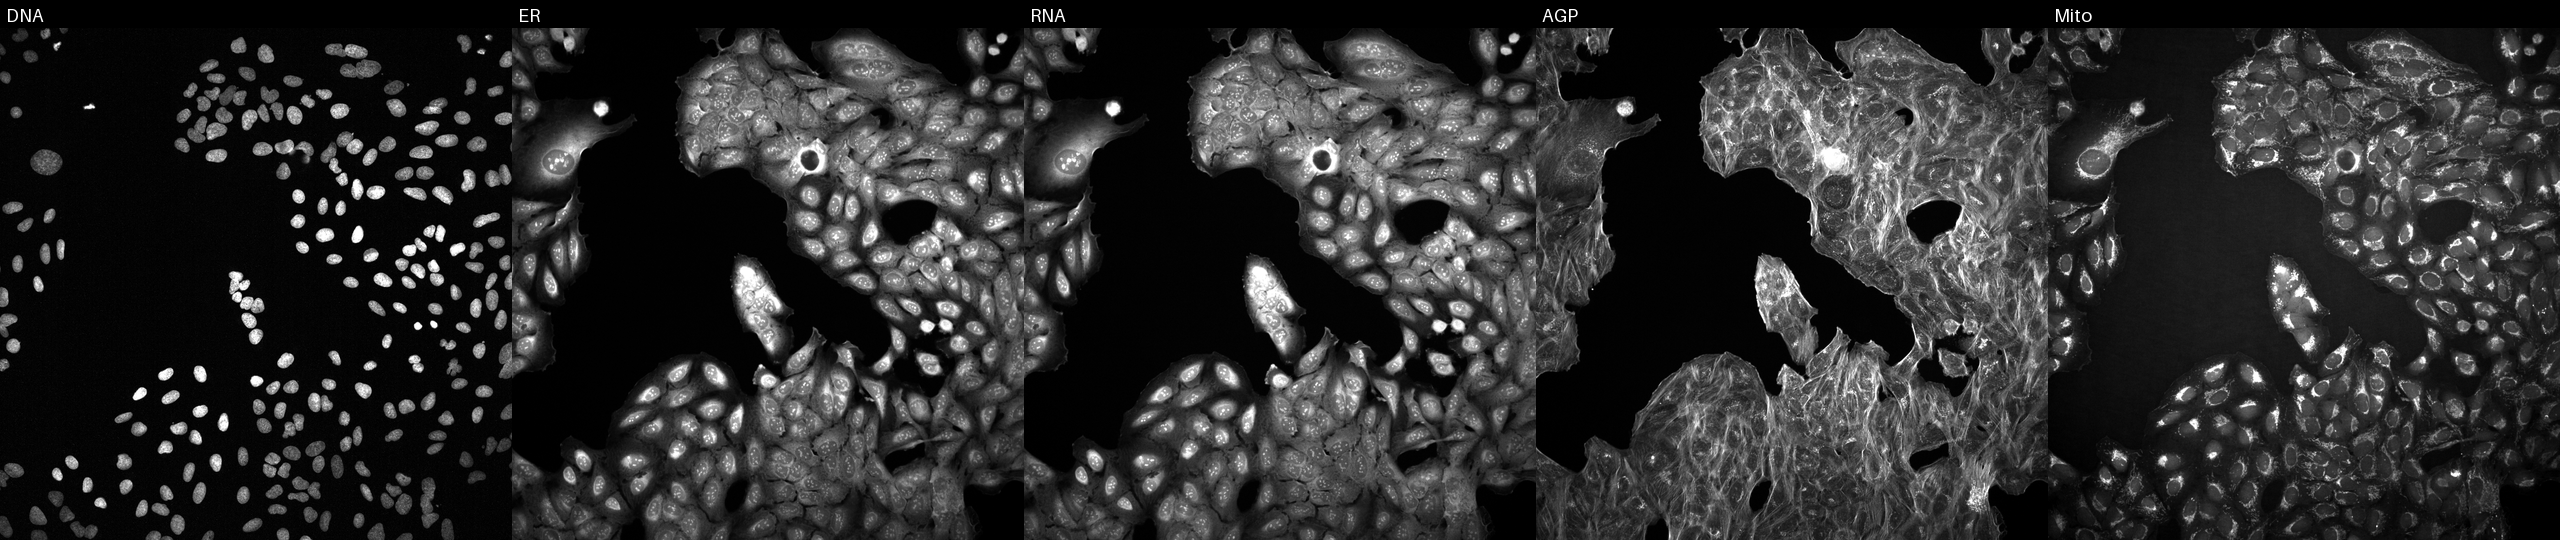
Channels (left→right): DNA (nuclei); ER (endoplasmic reticulum); RNA (nucleoli and cytoplasmic RNA); AGP (actin cytoskeleton, Golgi, and plasma membrane); Mito (mitochondria). U2OS osteosarcoma cells treated with DMSO vehicle only (negative control) (JUMP id JCP2022_033924). Cell Painting assay, JUMP-CP dataset. Source 2, plate 1053601756, well J23.